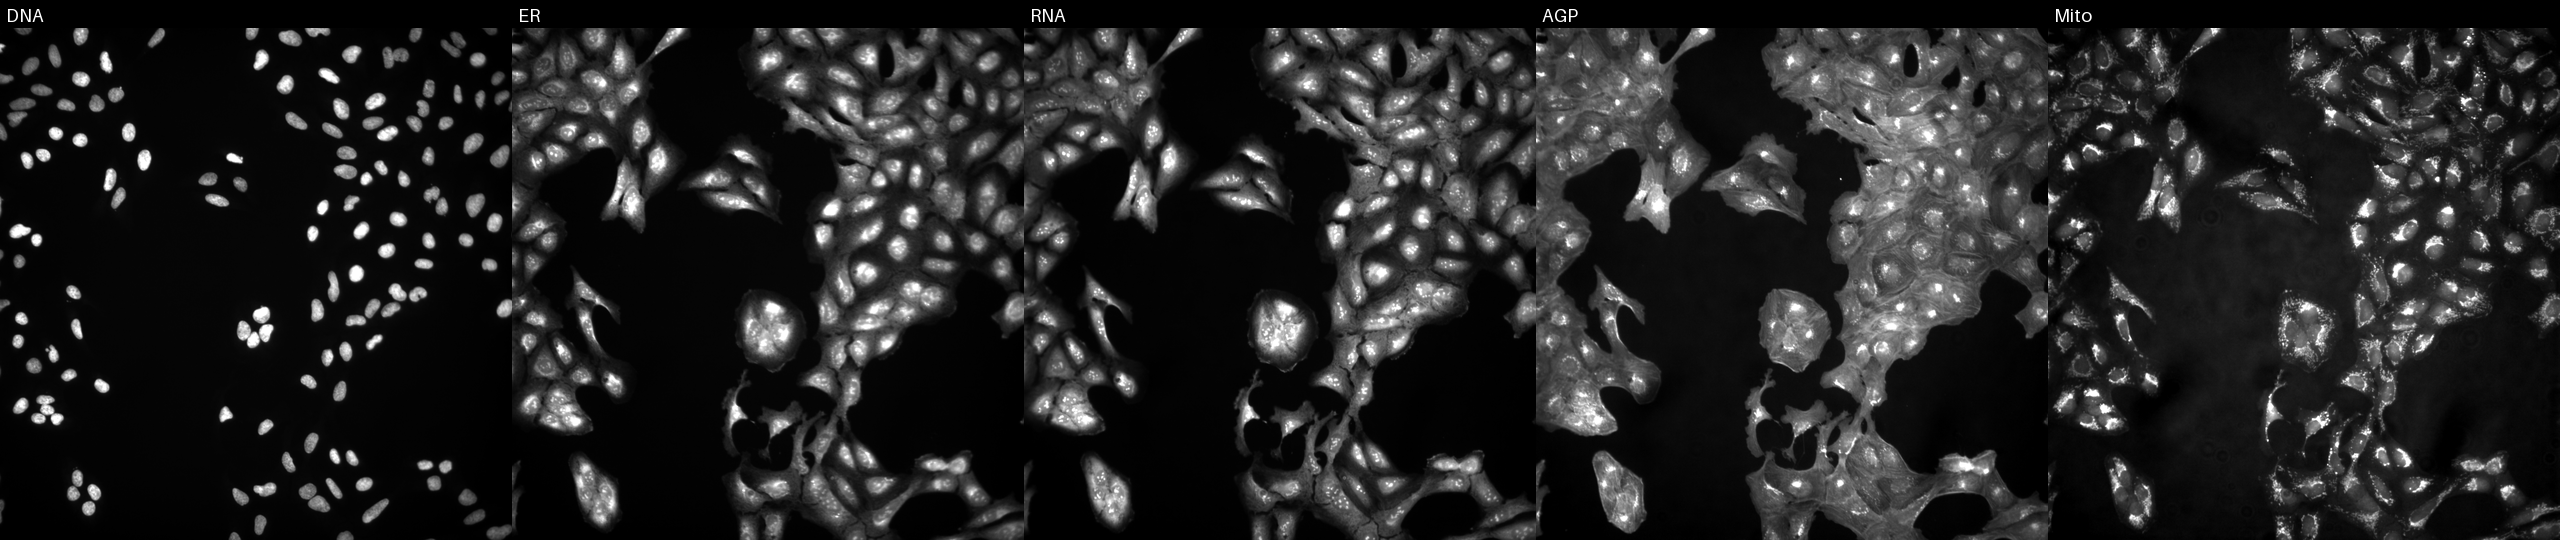
JUMP Cell Painting — ORF plate. U2OS cells untreated (empty-well control) (JUMP id JCP2022_999999). The five panels, left to right, show DNA (nuclei); ER (endoplasmic reticulum); RNA (nucleoli and cytoplasmic RNA); AGP (actin cytoskeleton, Golgi, and plasma membrane); Mito (mitochondria).